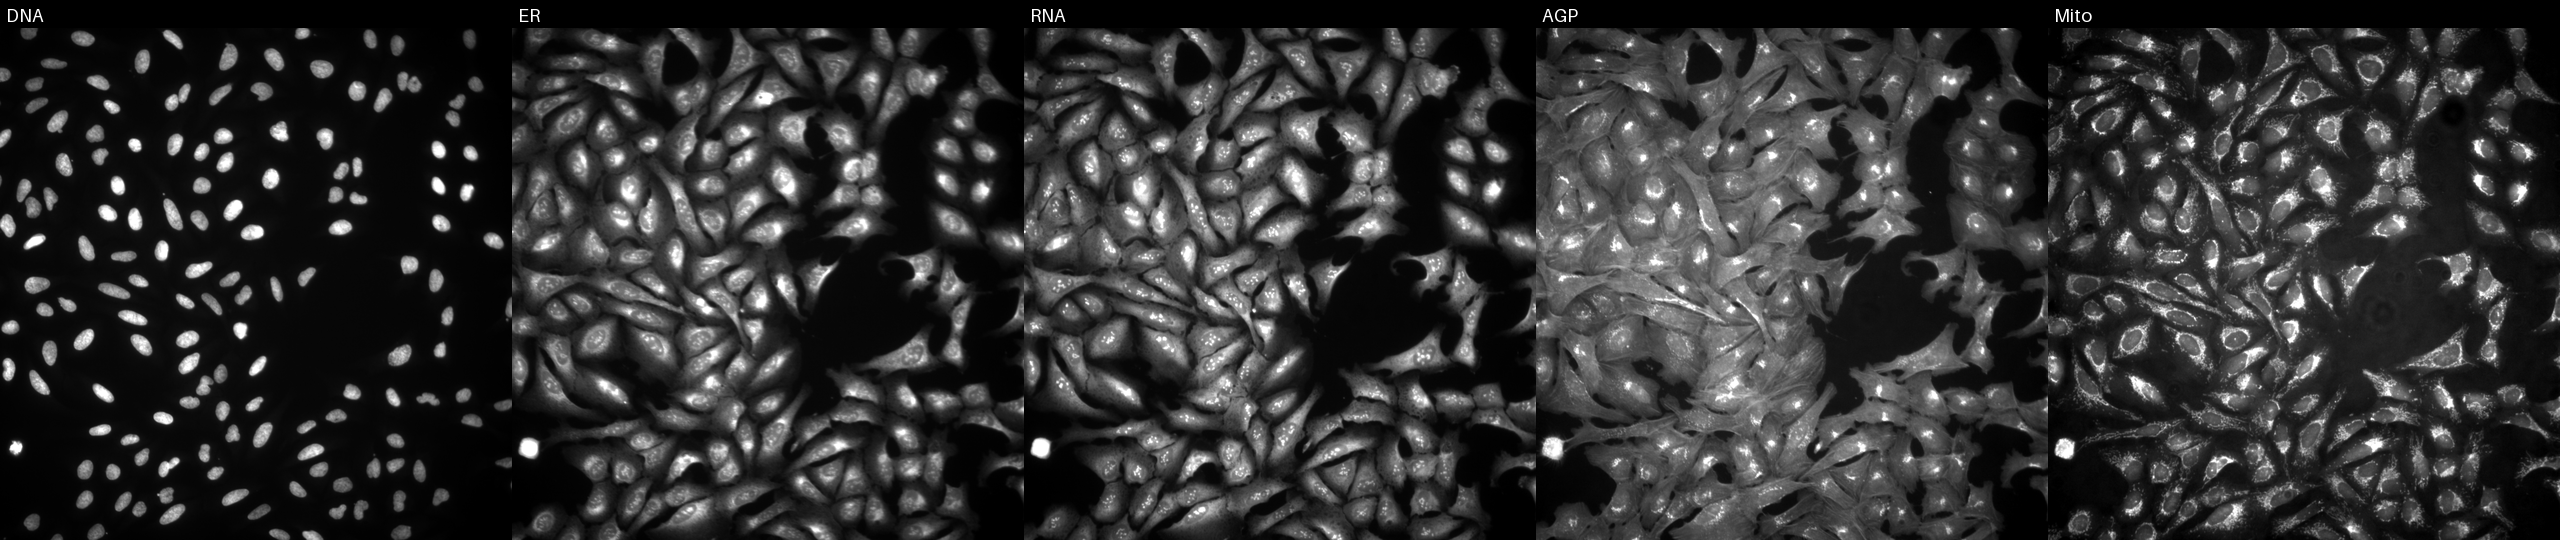
High-content fluorescence microscopy (Cell Painting). Cell line: U2OS. Perturbation: with PI3 overexpressed (ORF) (JUMP id JCP2022_901114). From left to right: DNA (nuclei); ER (endoplasmic reticulum); RNA (nucleoli and cytoplasmic RNA); AGP (actin cytoskeleton, Golgi, and plasma membrane); Mito (mitochondria).